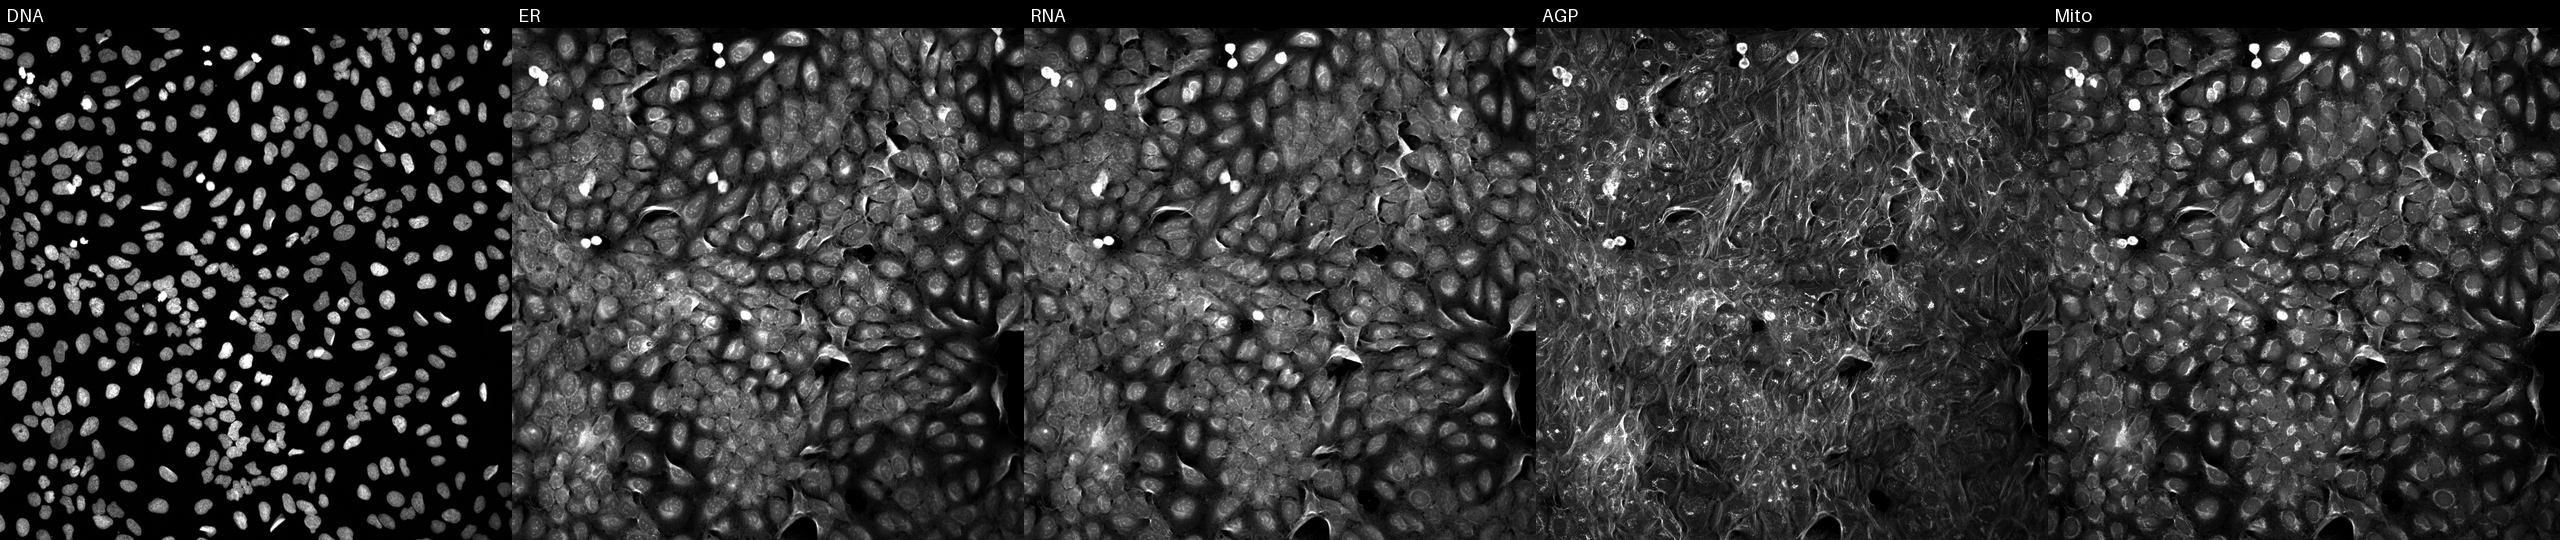
JUMP Cell Painting — COMPOUND plate. U2OS cells treated with DMSO vehicle only (negative control) (JUMP id JCP2022_033924). Channels (left→right): DNA, ER, RNA, AGP, and Mito. Source 5, plate APTJUM105, well N23.